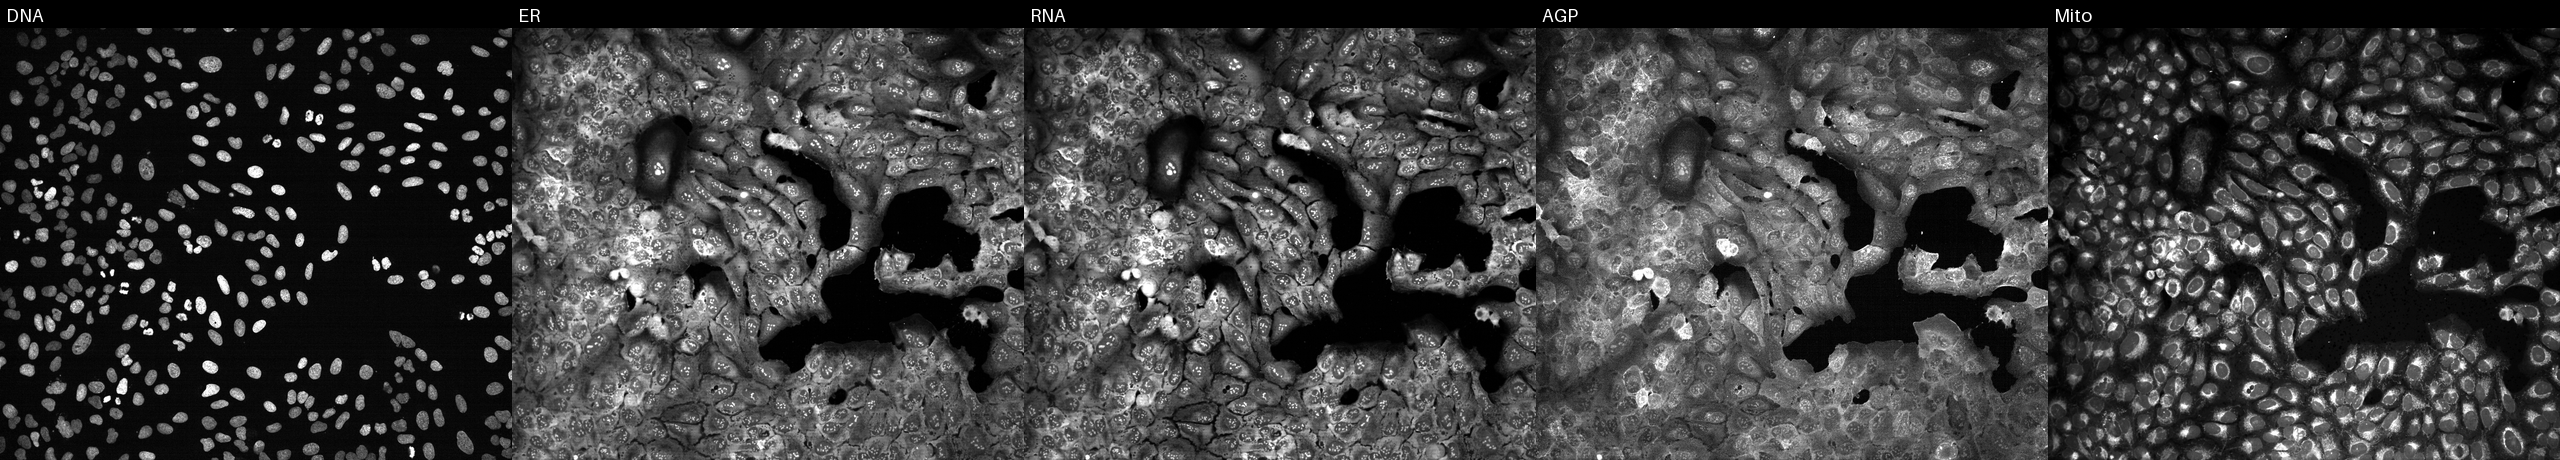
From left to right: DNA (nuclei); ER (endoplasmic reticulum); RNA (nucleoli and cytoplasmic RNA); AGP (actin cytoskeleton, Golgi, and plasma membrane); Mito (mitochondria). U2OS osteosarcoma cells with SLC17A1 knocked out by CRISPR (JUMP id JCP2022_806394). Cell Painting assay, JUMP-CP dataset. Source 13, plate CP-CC9-R2-02, well N21.